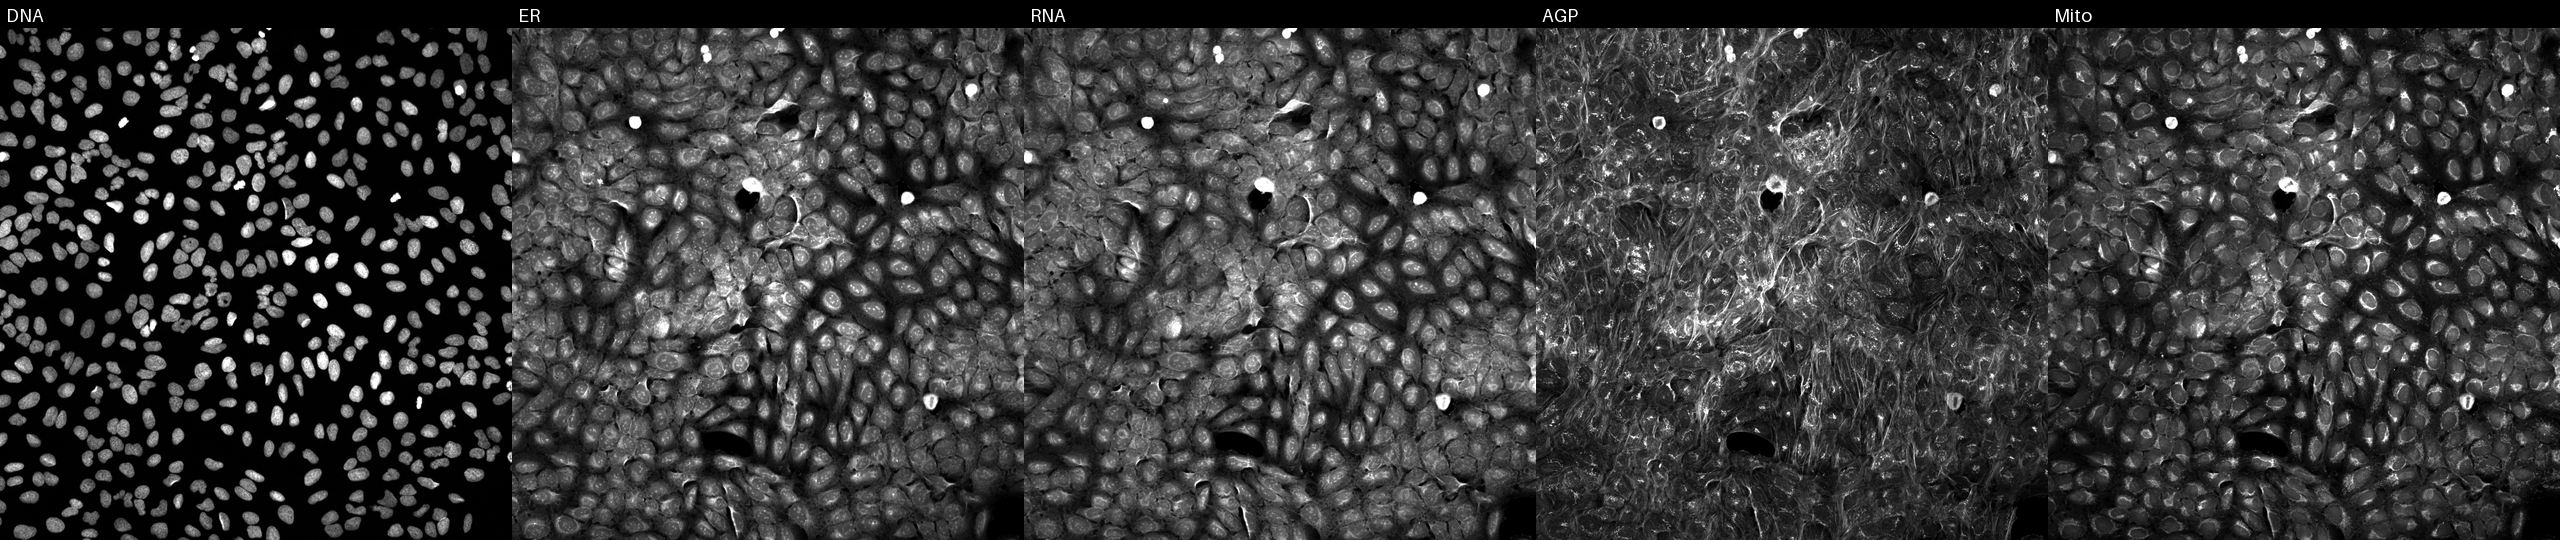
JUMP Cell Painting — COMPOUND plate. U2OS cells exposed to a small-molecule compound (JUMP id JCP2022_021226). The five panels, left to right, show DNA, ER, RNA, AGP, and Mito.